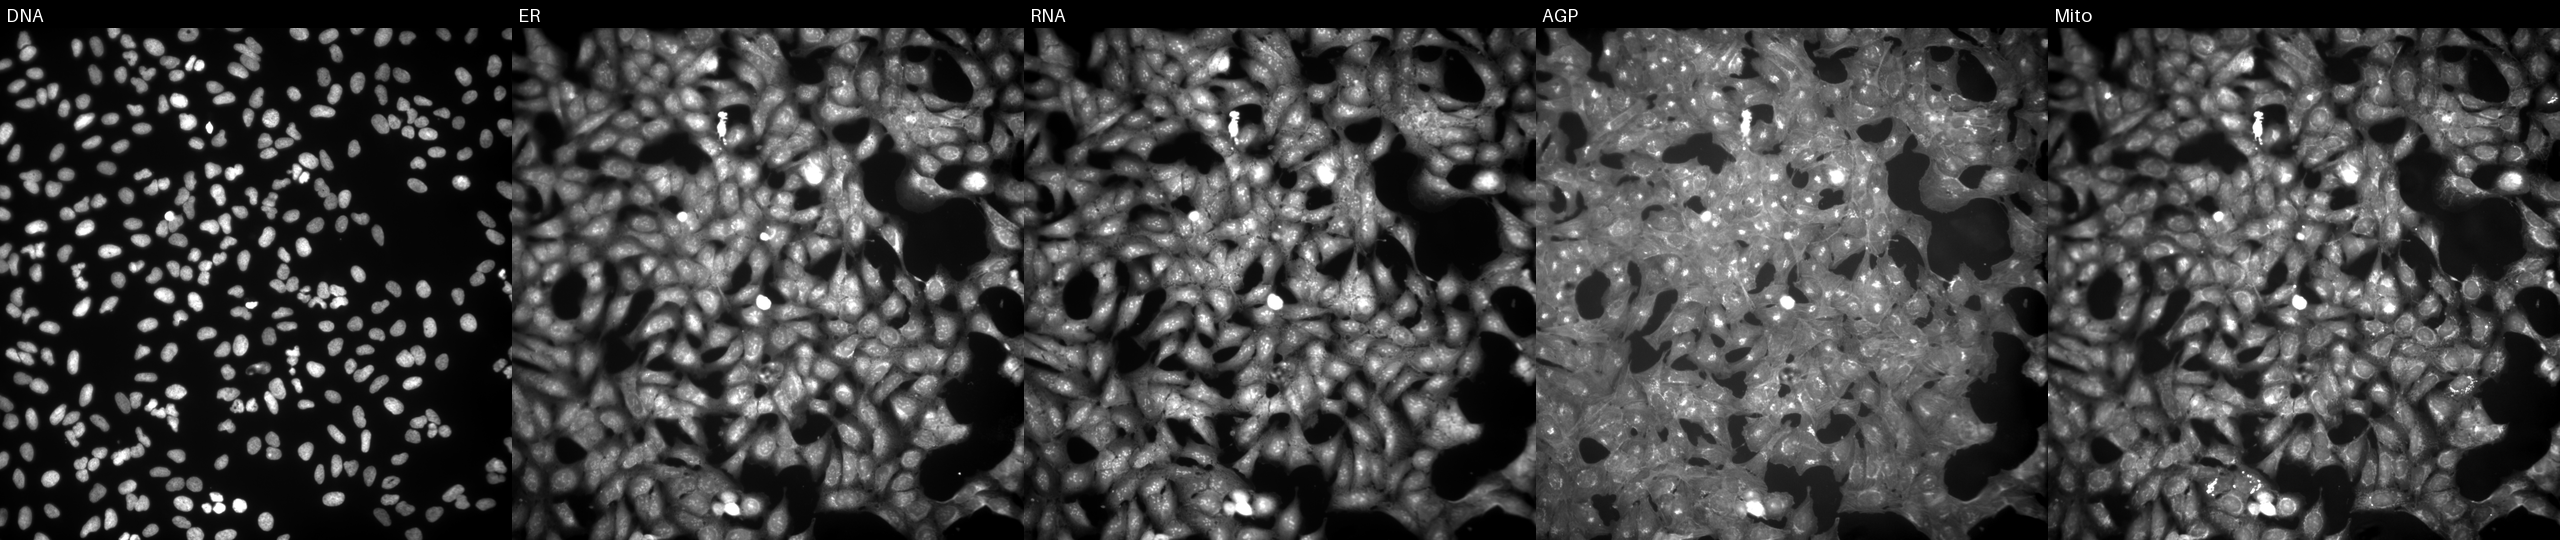
U2OS cells, Cell Painting assay, exposed to the positive-control compound NVS-PAK1-1 (JUMP id JCP2022_064022). Channels (left→right): DNA, ER, RNA, AGP, and Mito. Each panel is percentile-stretched 16-bit fluorescence. Source 9, plate GR00003382, well V48.